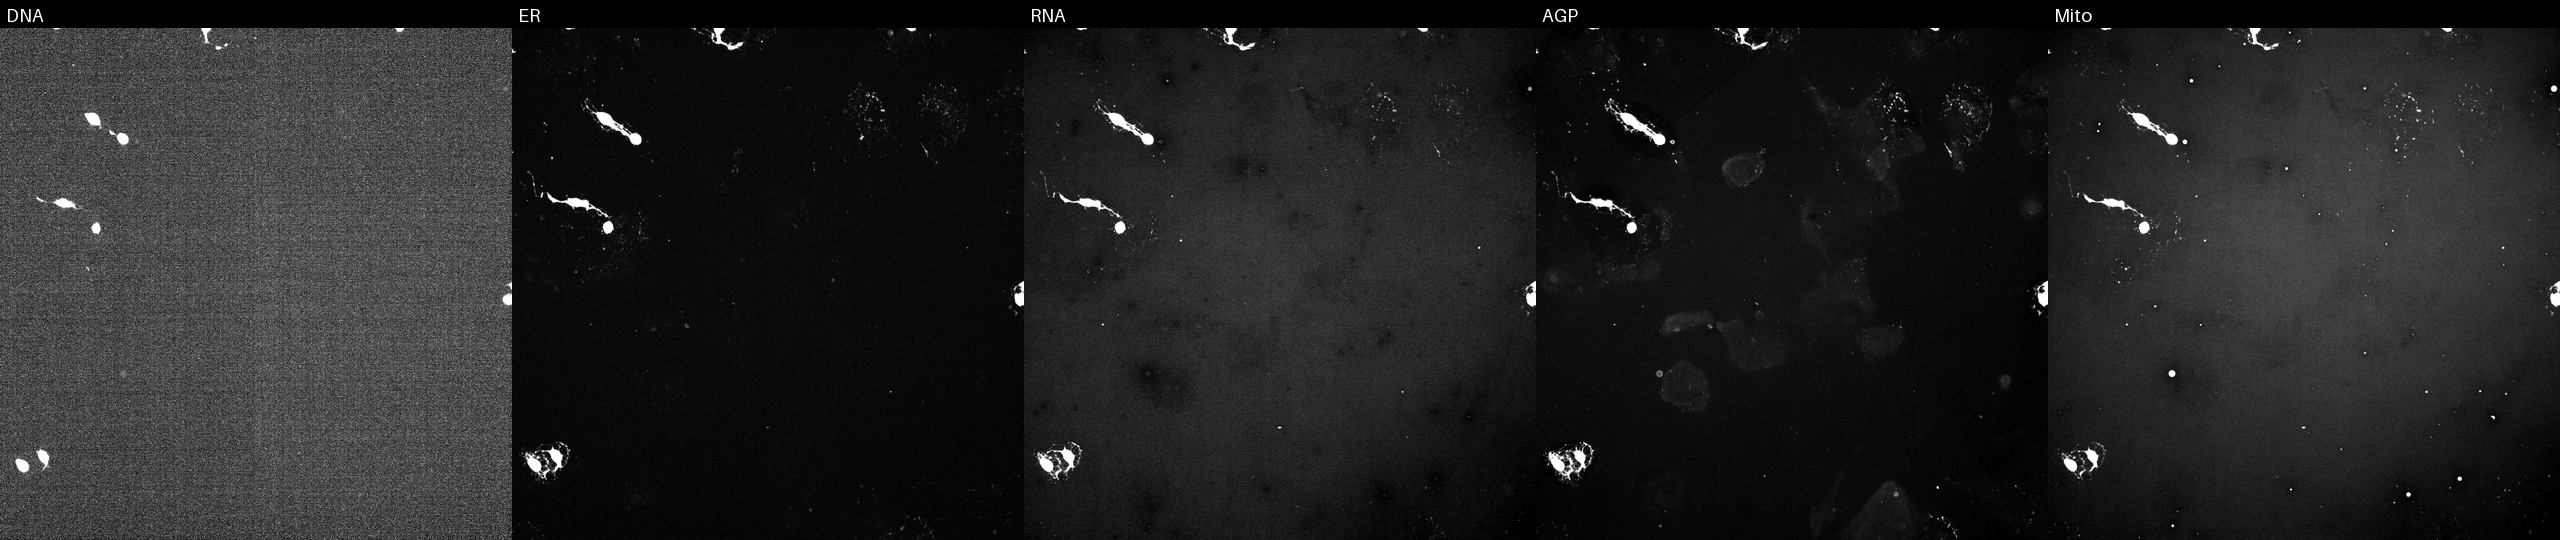
Five-channel Cell Painting image of U2OS cells exposed to a small-molecule compound. Channels (left→right): DNA (nuclei); ER (endoplasmic reticulum); RNA (nucleoli and cytoplasmic RNA); AGP (actin cytoskeleton, Golgi, and plasma membrane); Mito (mitochondria). Source 5, plate ACPJUM051, well F22.